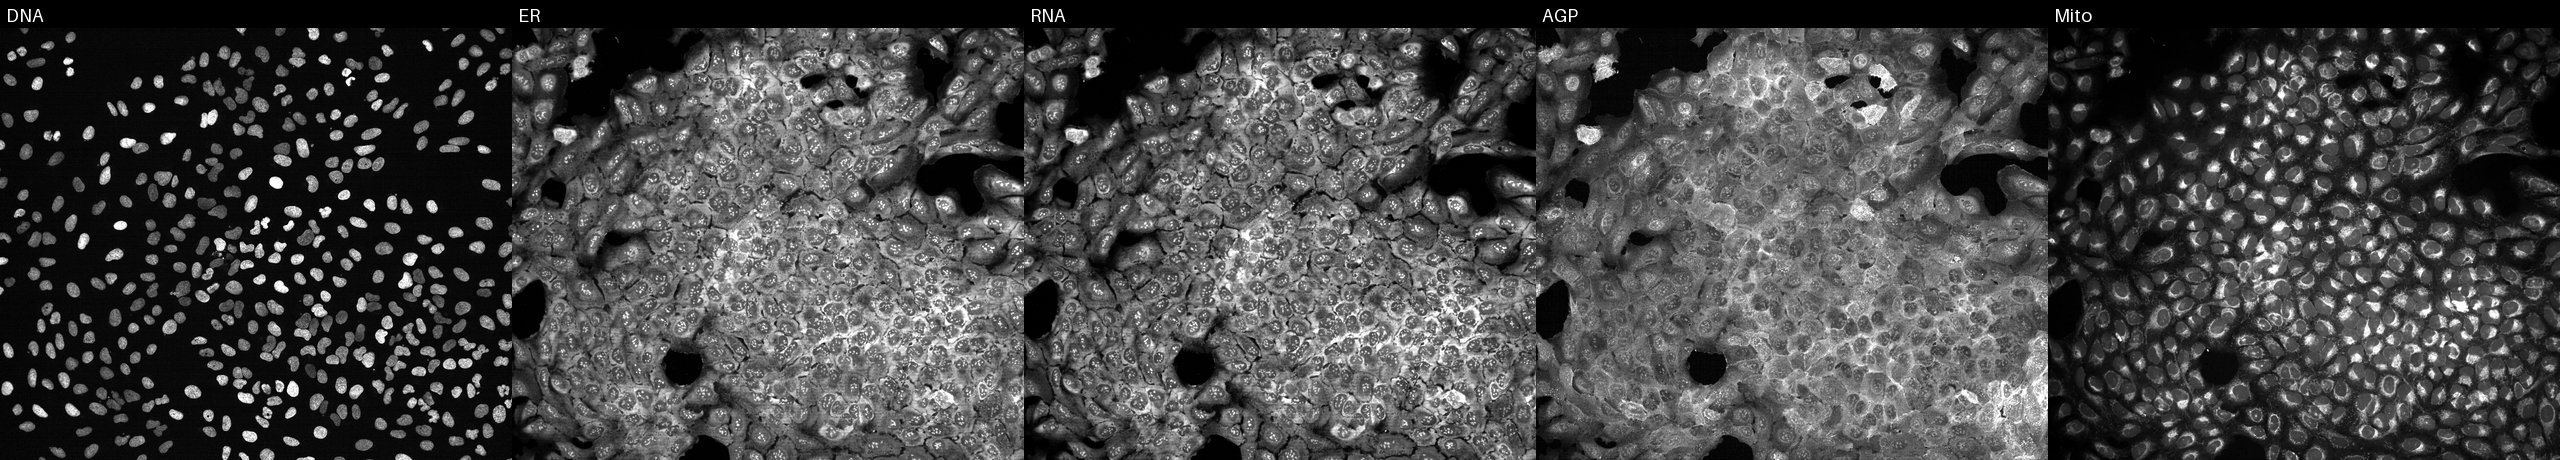
Five-channel Cell Painting image of U2OS cells following CRISPR knockout of ALG8. From left to right: DNA, ER, RNA, AGP, and Mito.